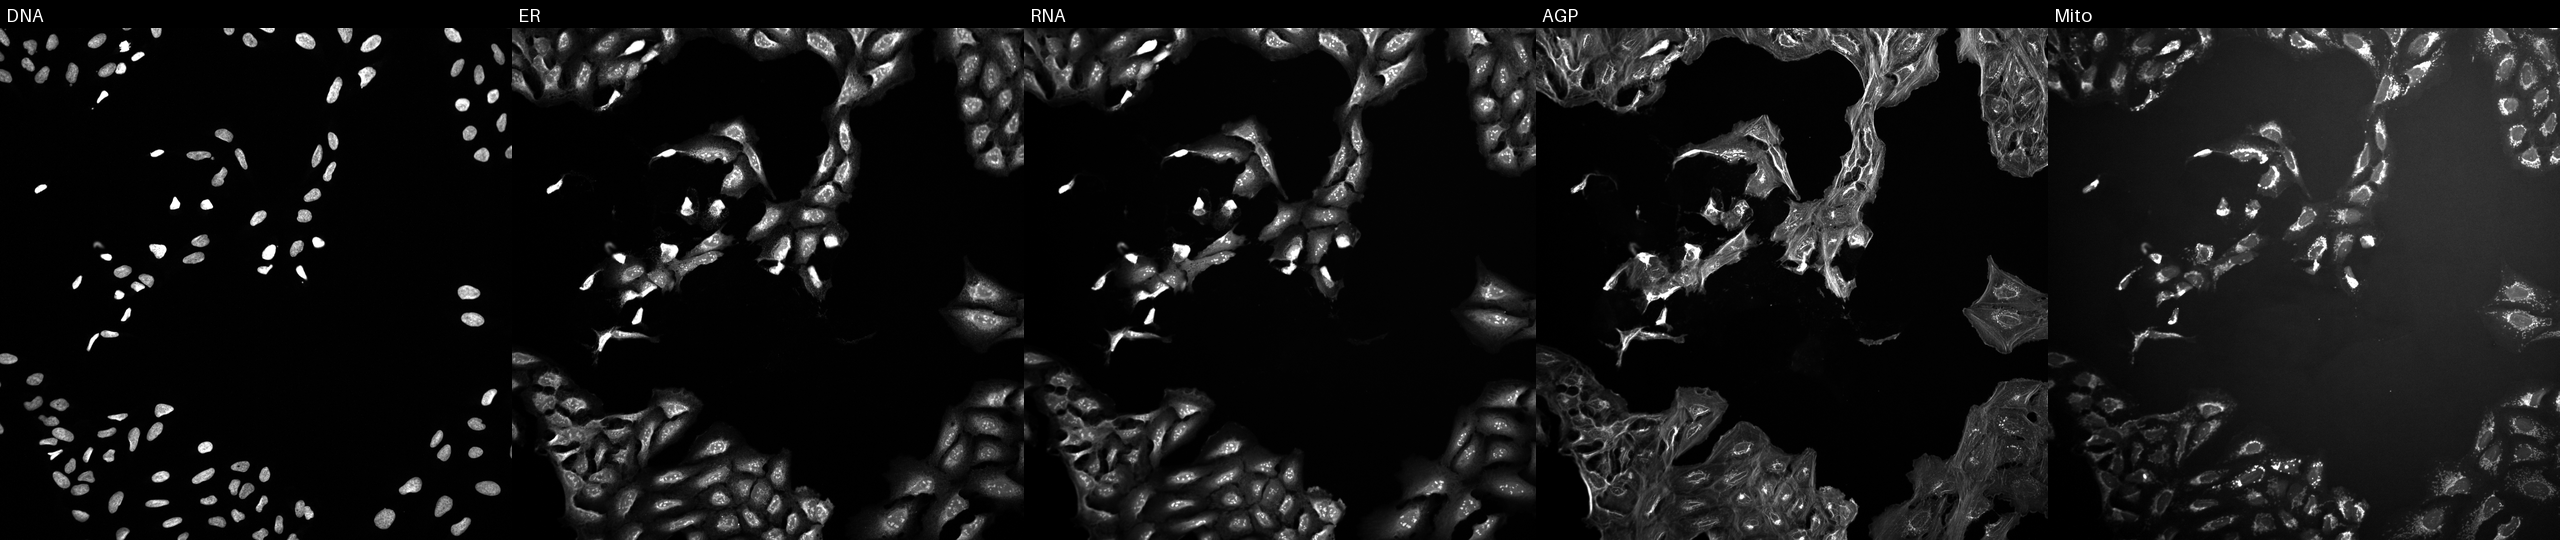
From left to right: Hoechst 33342, concanavalin A, SYTO 14, phalloidin and WGA, MitoTracker. U2OS osteosarcoma cells treated with a small-molecule compound (InChIKey UZDORQWMYRRLQV-UHFFFAOYSA-N) (JUMP id JCP2022_092464). Cell Painting assay, JUMP-CP dataset. Source 10, plate Dest210726-160150, well E21.